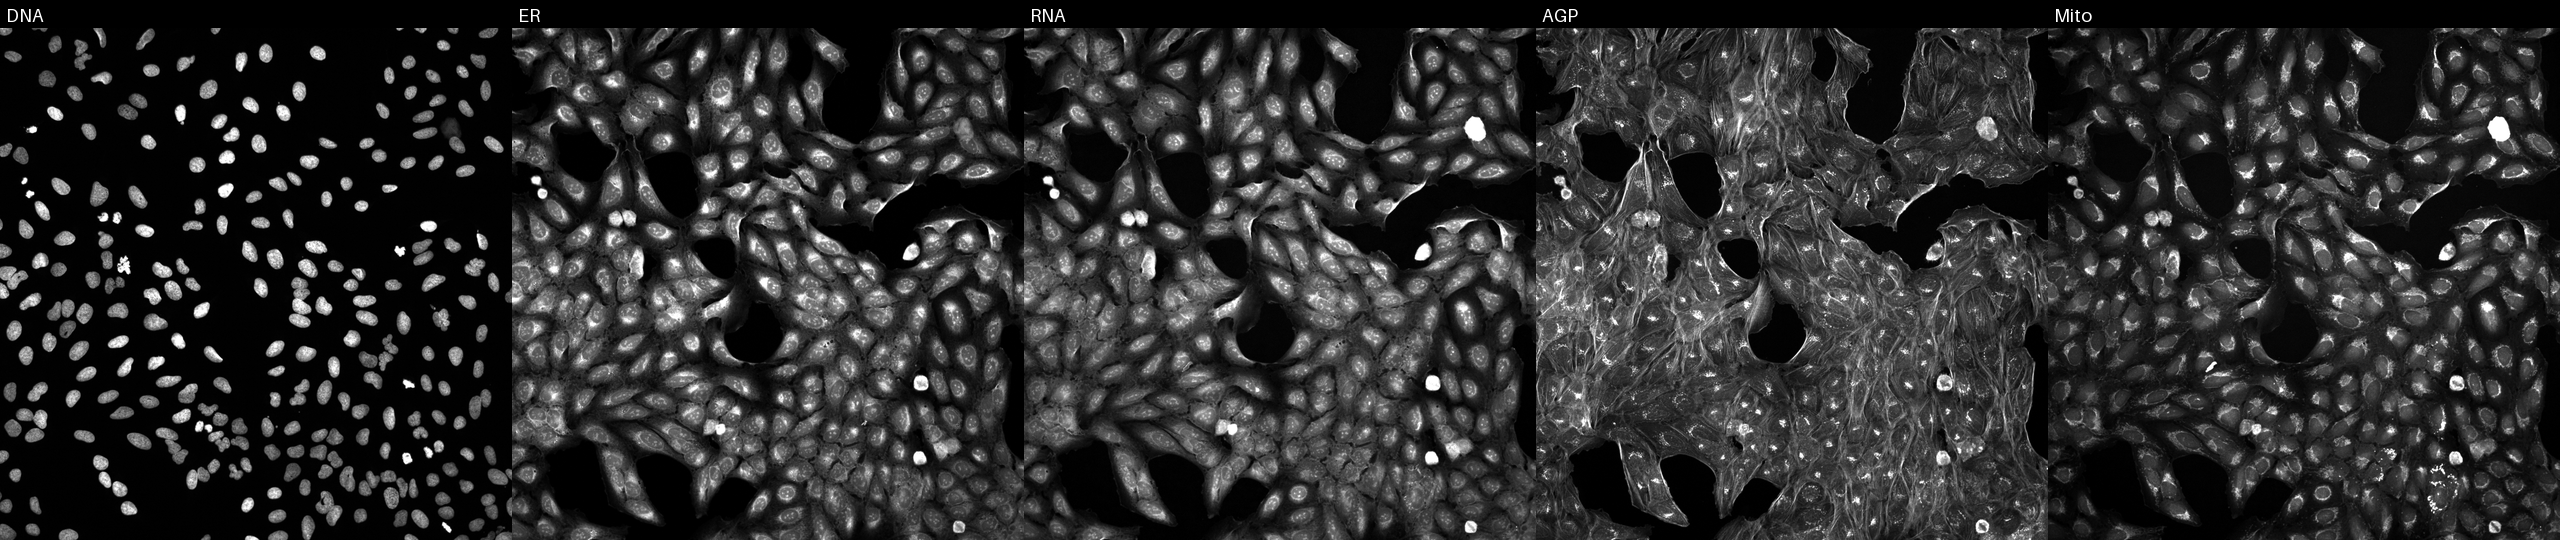
This image strip shows the five Cell Painting channels for a single field of U2OS cells exposed to DMSO alone as a negative control (JUMP id JCP2022_033924). Channels (left→right): DNA, ER, RNA, AGP, and Mito.